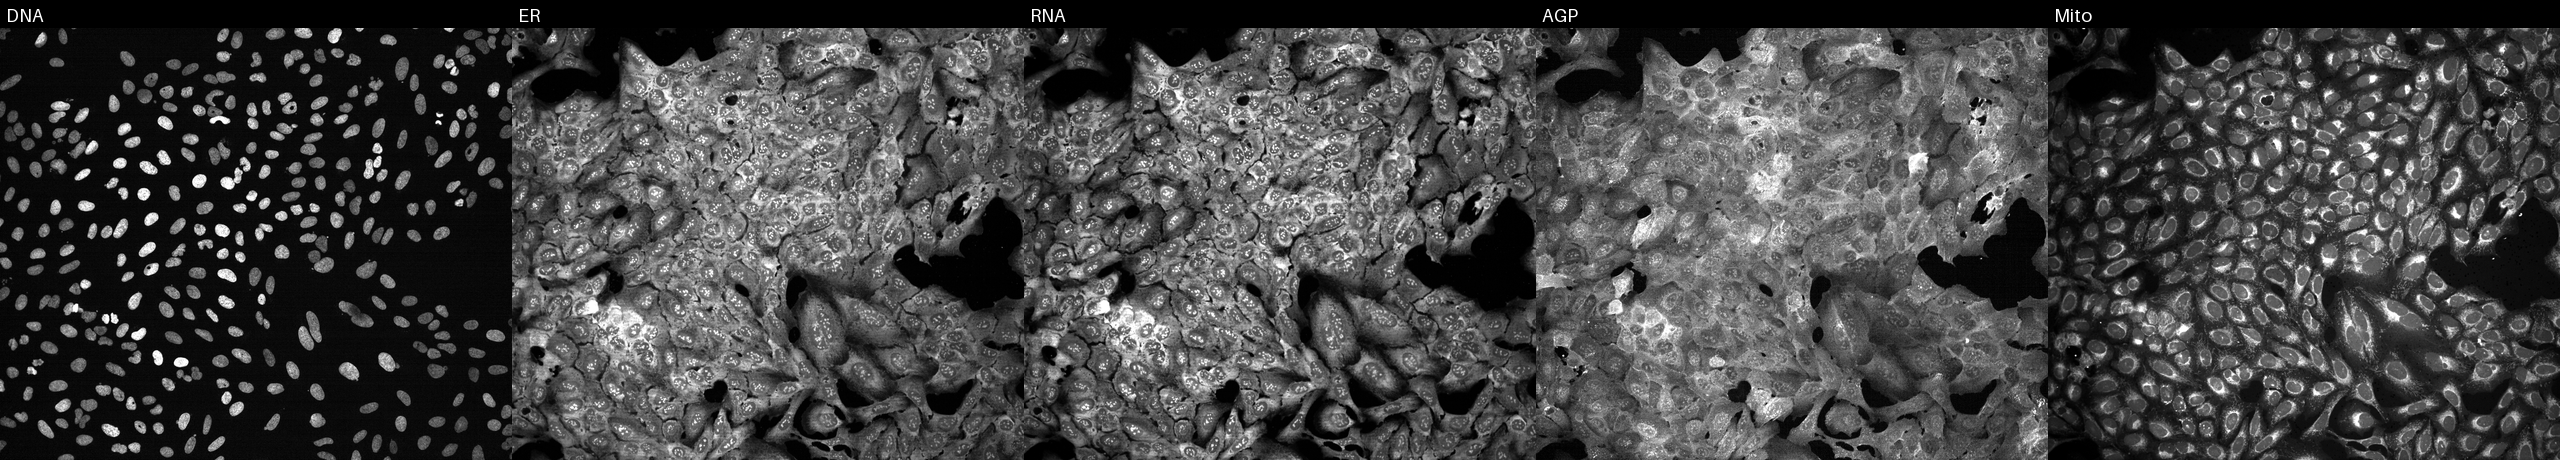
Channels (left→right): Hoechst 33342, concanavalin A, SYTO 14, phalloidin and WGA, MitoTracker. U2OS osteosarcoma cells with PUSL1 knocked out by CRISPR. Cell Painting assay, JUMP-CP dataset.